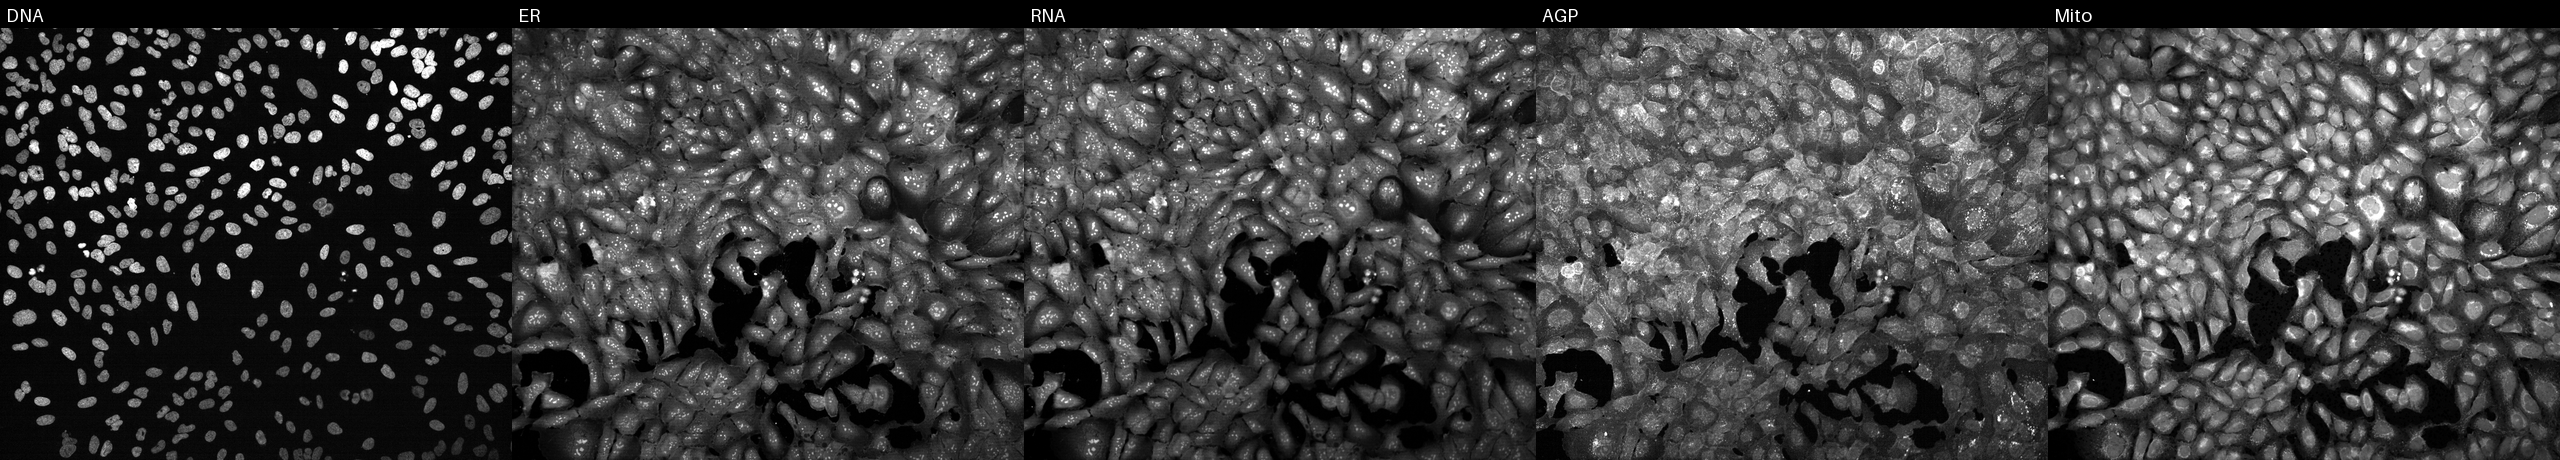
Five-channel Cell Painting image of U2OS cells following CRISPR knockout of EXOSC4. Channels (left→right): DNA, ER, RNA, AGP, and Mito.